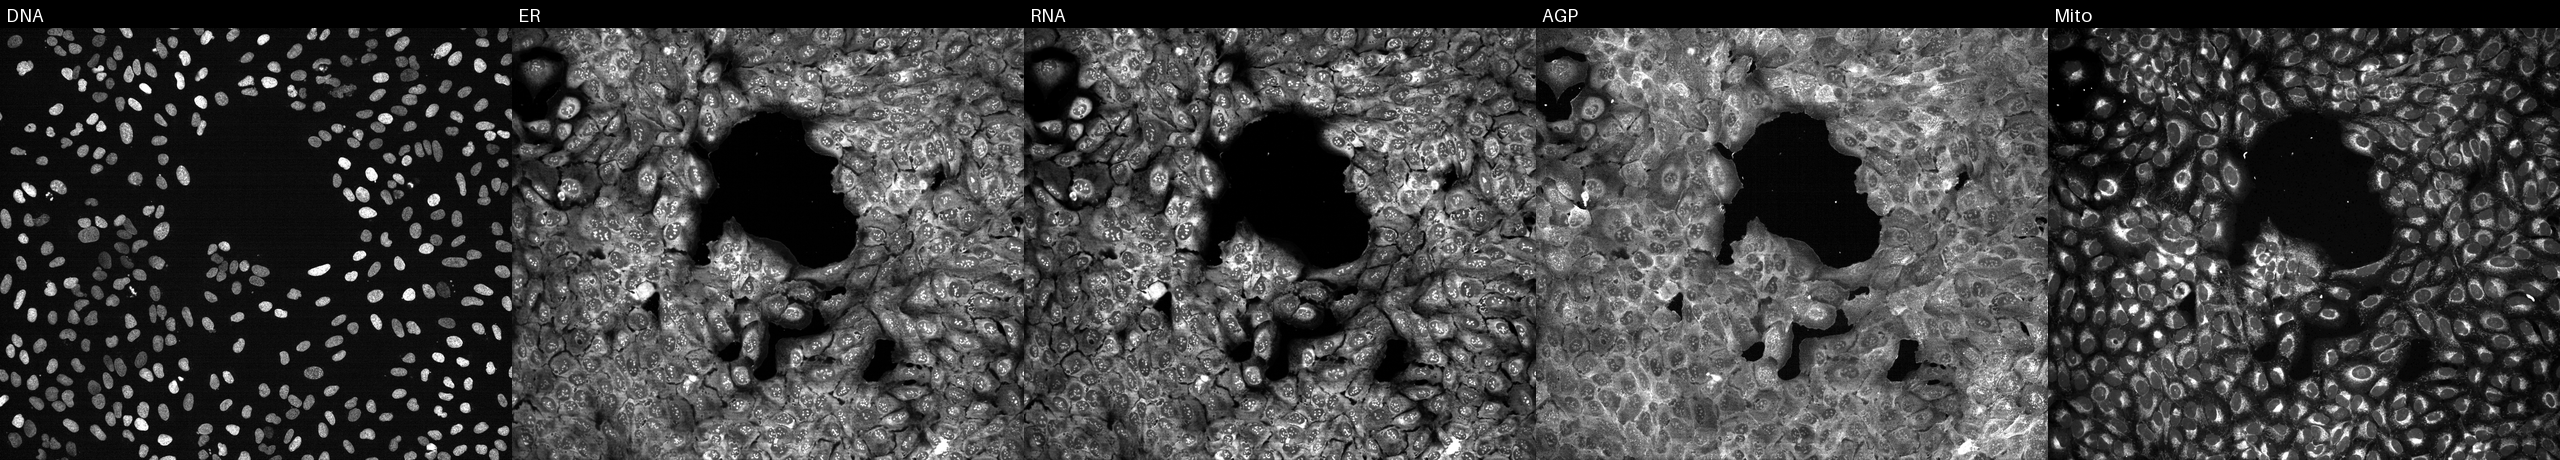
Channels (left→right): DNA, ER, RNA, AGP, and Mito. U2OS osteosarcoma cells CRISPR-edited to disrupt CD72 (JUMP id JCP2022_801164). Cell Painting assay, JUMP-CP dataset.